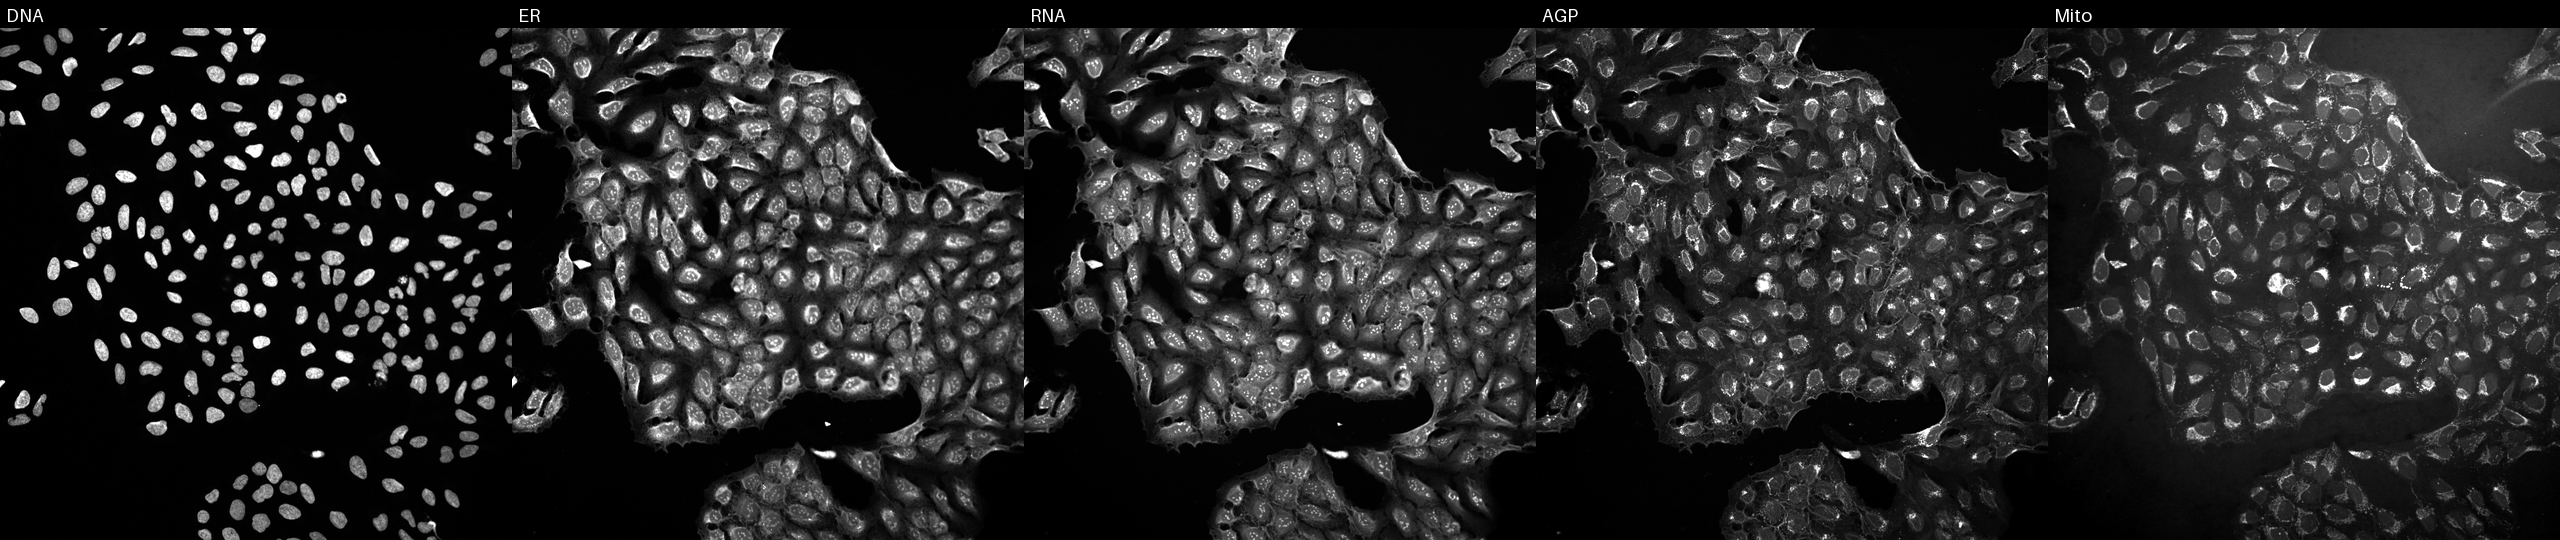
High-content fluorescence microscopy (Cell Painting). Cell line: U2OS. Perturbation: treated with DMSO vehicle only (negative control). Channels (left→right): DNA, ER, RNA, AGP, and Mito.